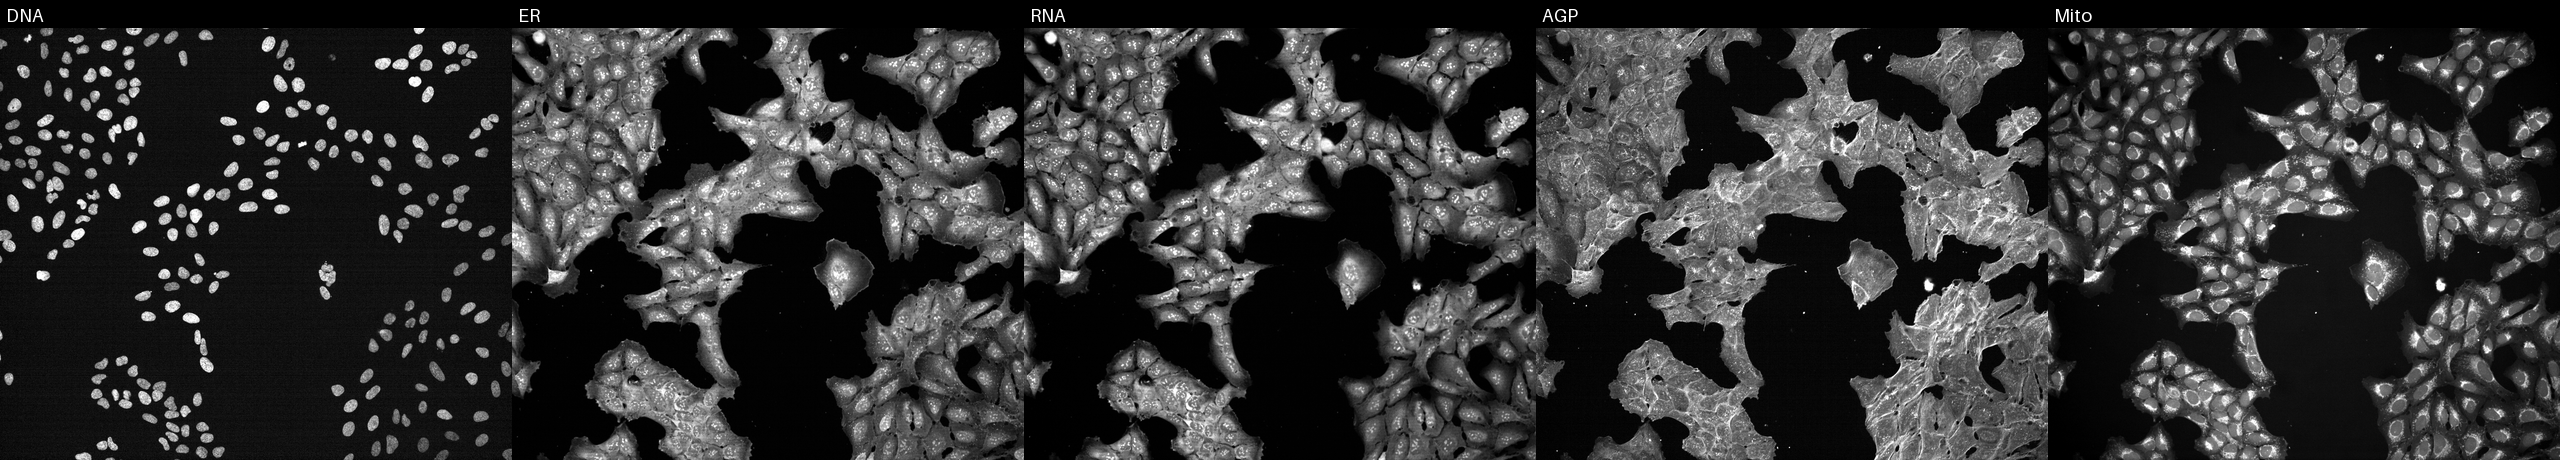
JUMP Cell Painting — TARGET2 plate. U2OS cells treated with a small-molecule compound (JUMP id JCP2022_033936). The five panels, left to right, show DNA, ER, RNA, AGP, and Mito.